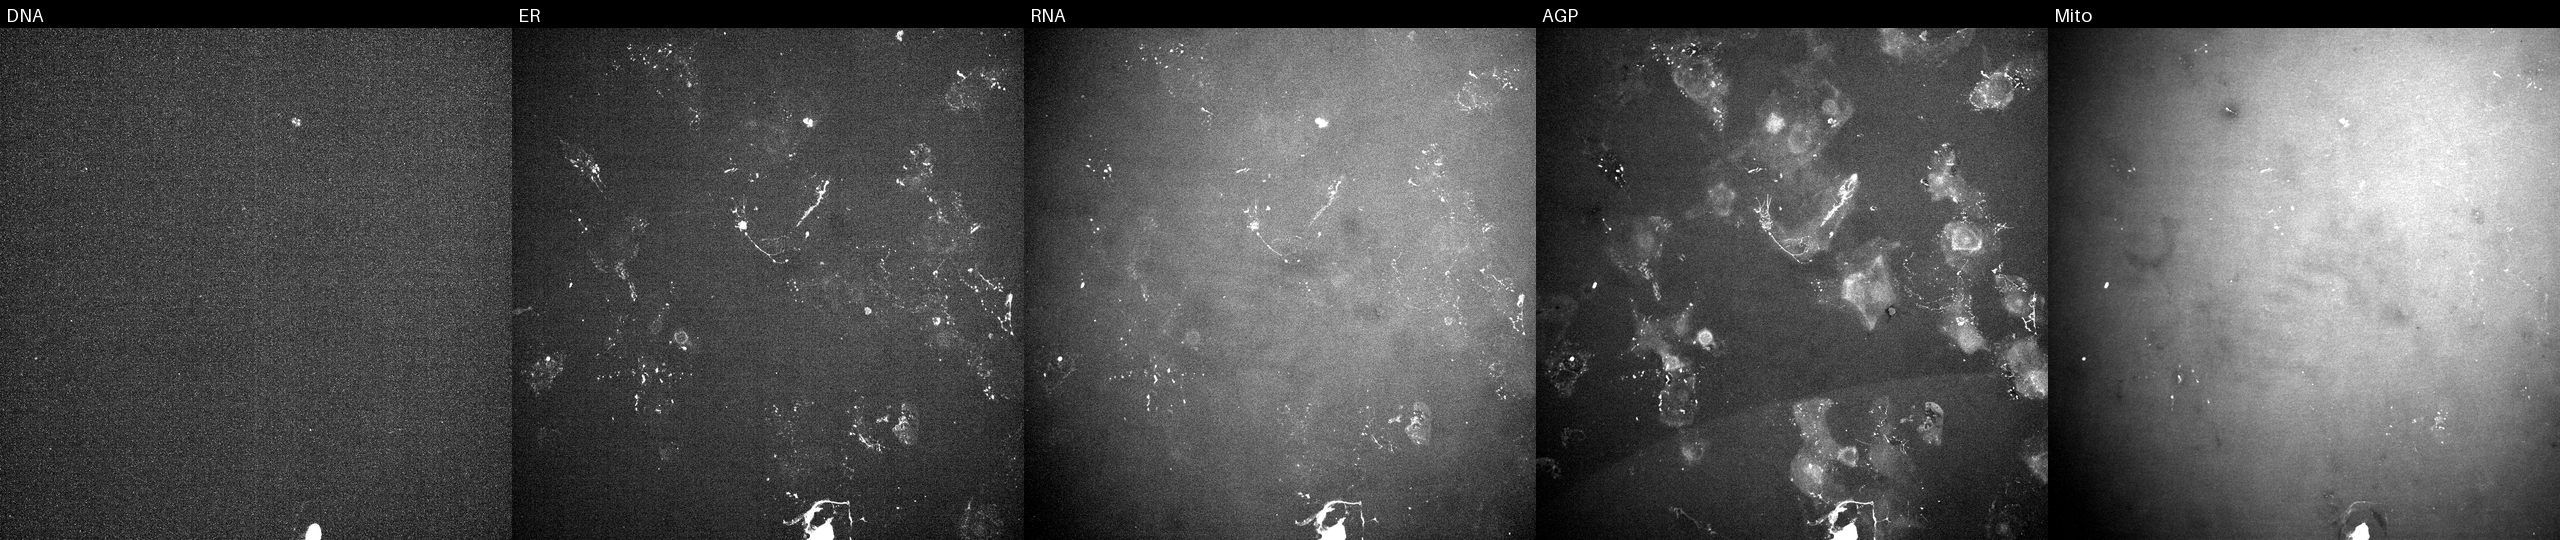
JUMP Cell Painting — TARGET2 plate. U2OS cells treated with a small-molecule compound (InChIKey PBCZSGKMGDDXIJ-UHFFFAOYSA-N) (JUMP id JCP2022_067441). The five panels, left to right, show DNA, ER, RNA, AGP, and Mito.